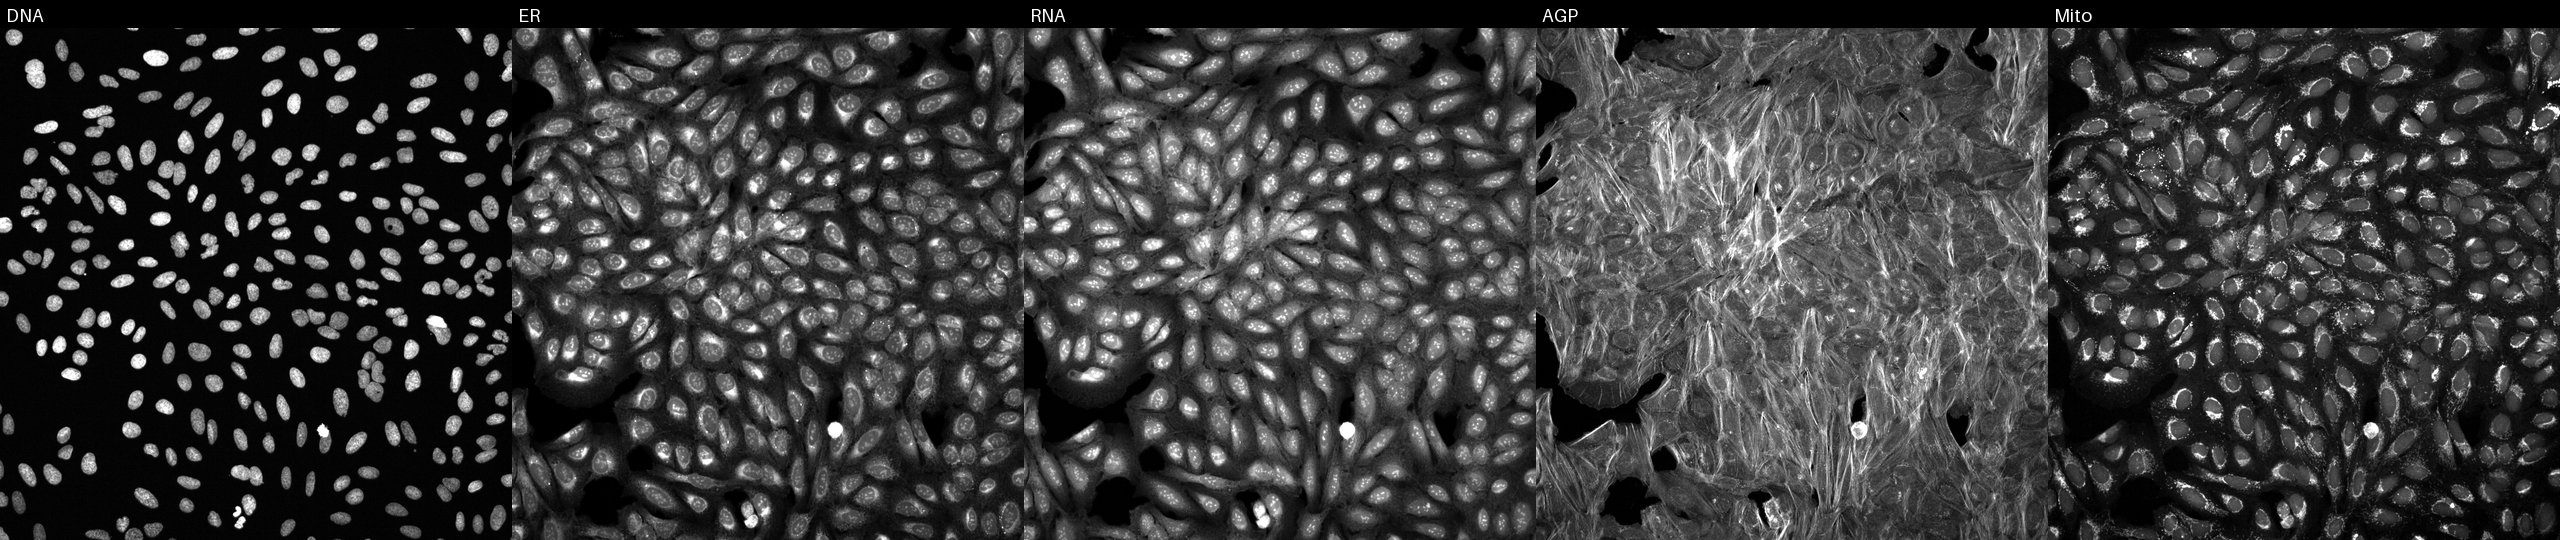
This image strip shows the five Cell Painting channels for a single field of U2OS cells exposed to a small-molecule compound. Panels show, left to right, Hoechst 33342, concanavalin A, SYTO 14, phalloidin and WGA, MitoTracker. Source 6, plate 110000293082, well P13.